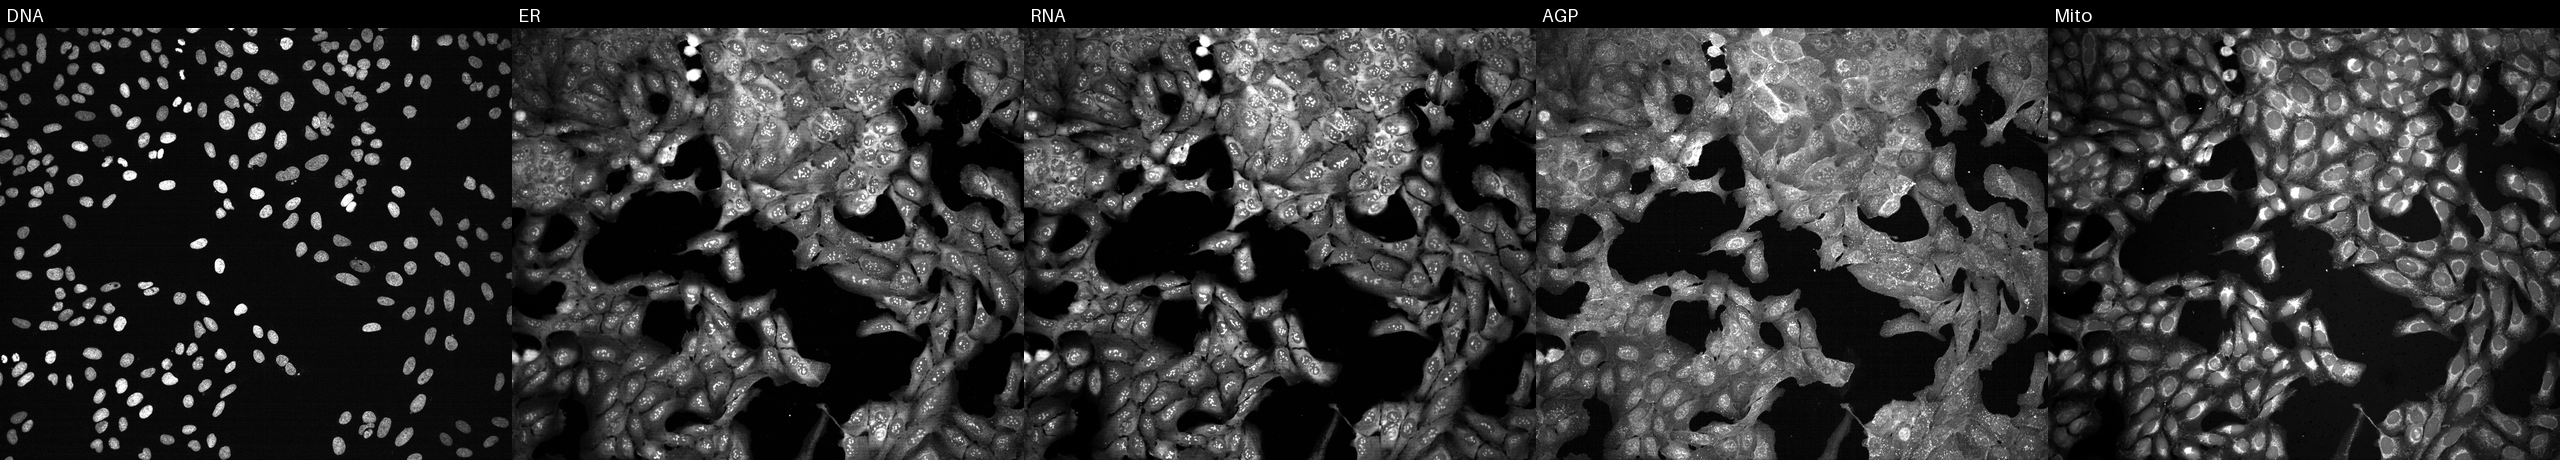
JUMP Cell Painting — CRISPR plate. U2OS cells CRISPR-edited to disrupt HS6ST3. Channels (left→right): DNA (nuclei); ER (endoplasmic reticulum); RNA (nucleoli and cytoplasmic RNA); AGP (actin cytoskeleton, Golgi, and plasma membrane); Mito (mitochondria).